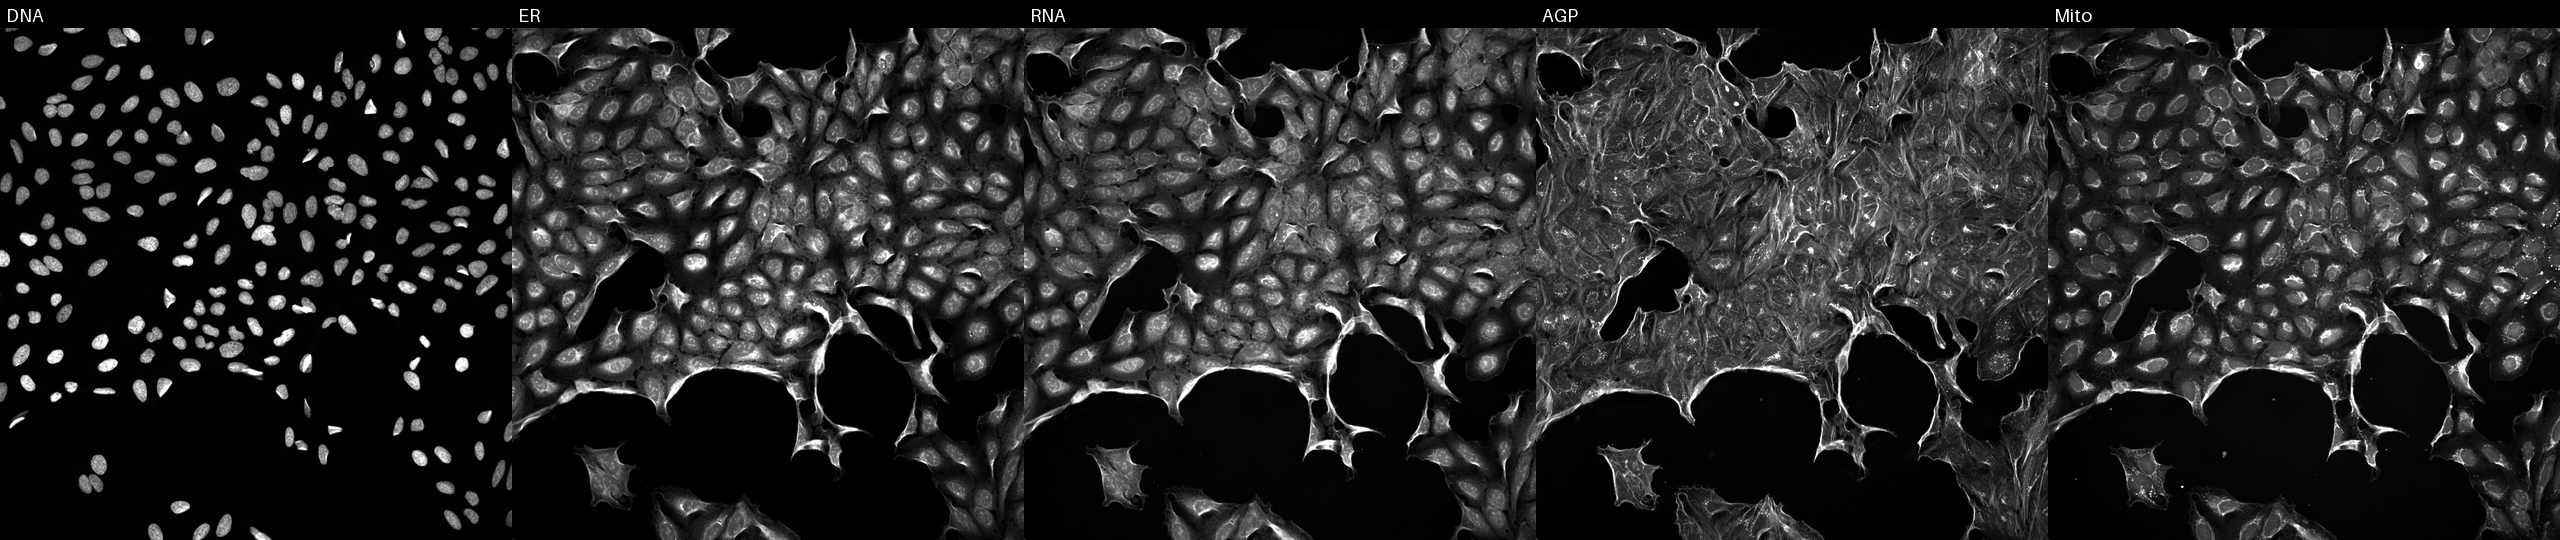
This image strip shows the five Cell Painting channels for a single field of U2OS cells perturbed with a small-molecule compound. Channels (left→right): DNA, ER, RNA, AGP, and Mito.